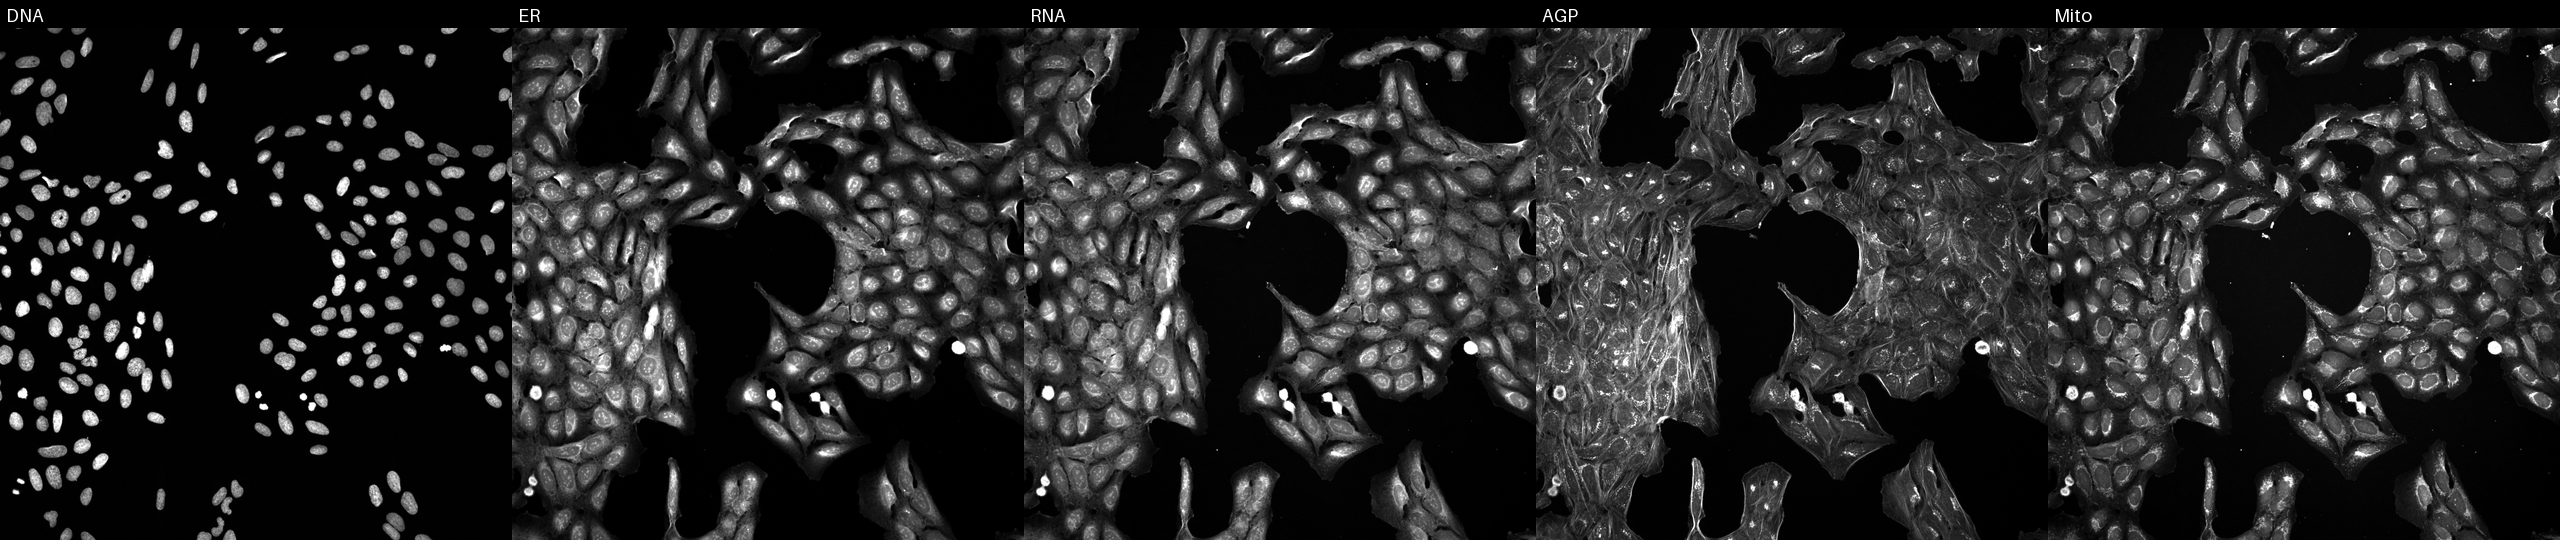
This image strip shows the five Cell Painting channels for a single field of U2OS cells treated with a small-molecule compound [SMILES: O=C(C1CN(Cc2nc3ccccc3s2)c2ccccc2O1)N1CCOCC1] (JUMP id JCP2022_056408). Channels (left→right): Hoechst 33342, concanavalin A, SYTO 14, phalloidin and WGA, MitoTracker. Source 5, plate APTJUM105, well A05.